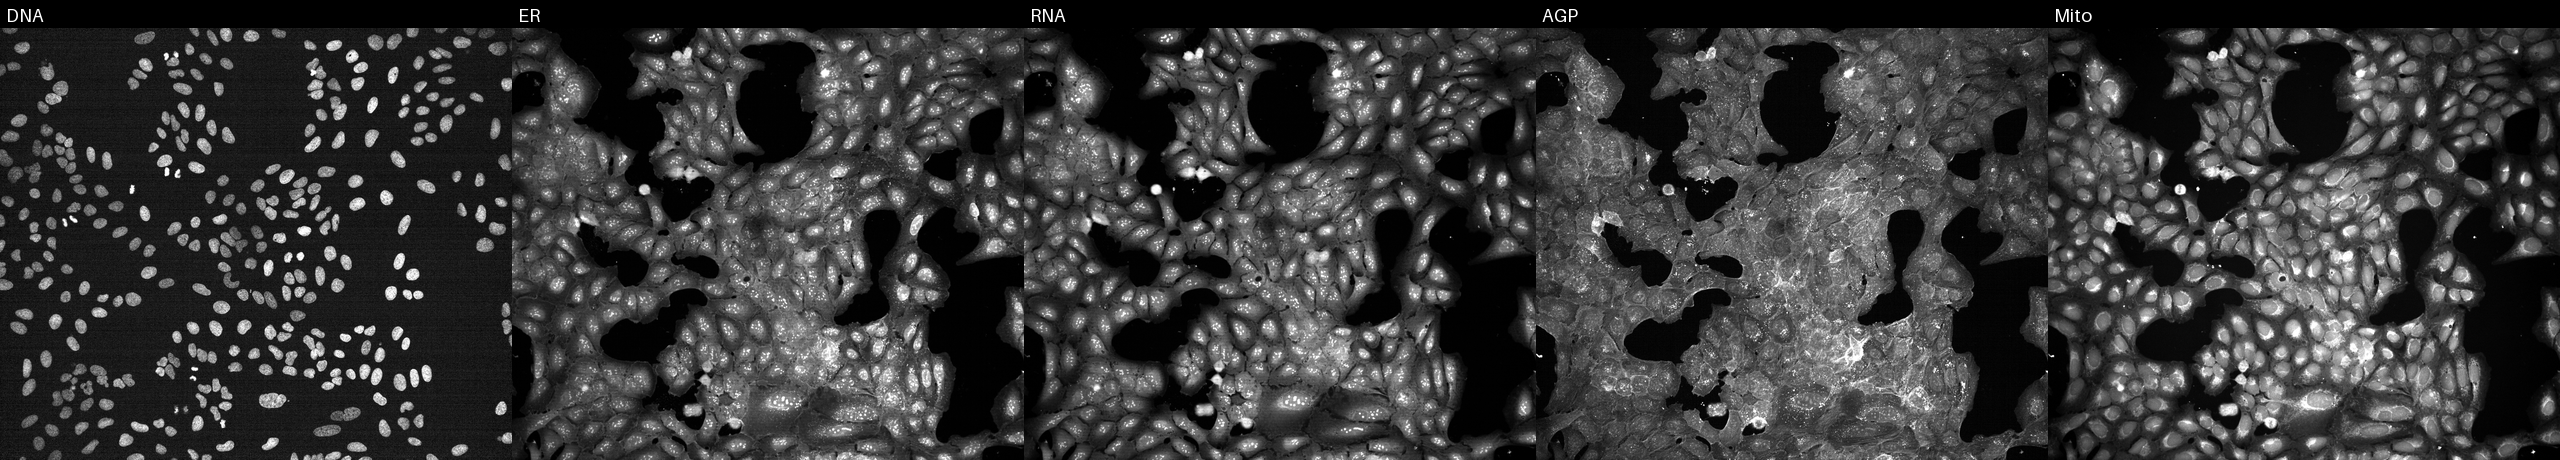
High-content fluorescence microscopy (Cell Painting). Cell line: U2OS. Perturbation: exposed to a small-molecule compound (InChIKey JHSXDAWGLCZYSM-UHFFFAOYSA-N). Panels show, left to right, DNA (nuclei); ER (endoplasmic reticulum); RNA (nucleoli and cytoplasmic RNA); AGP (actin cytoskeleton, Golgi, and plasma membrane); Mito (mitochondria). Source 7, plate CP1-SC1-25, well H10.